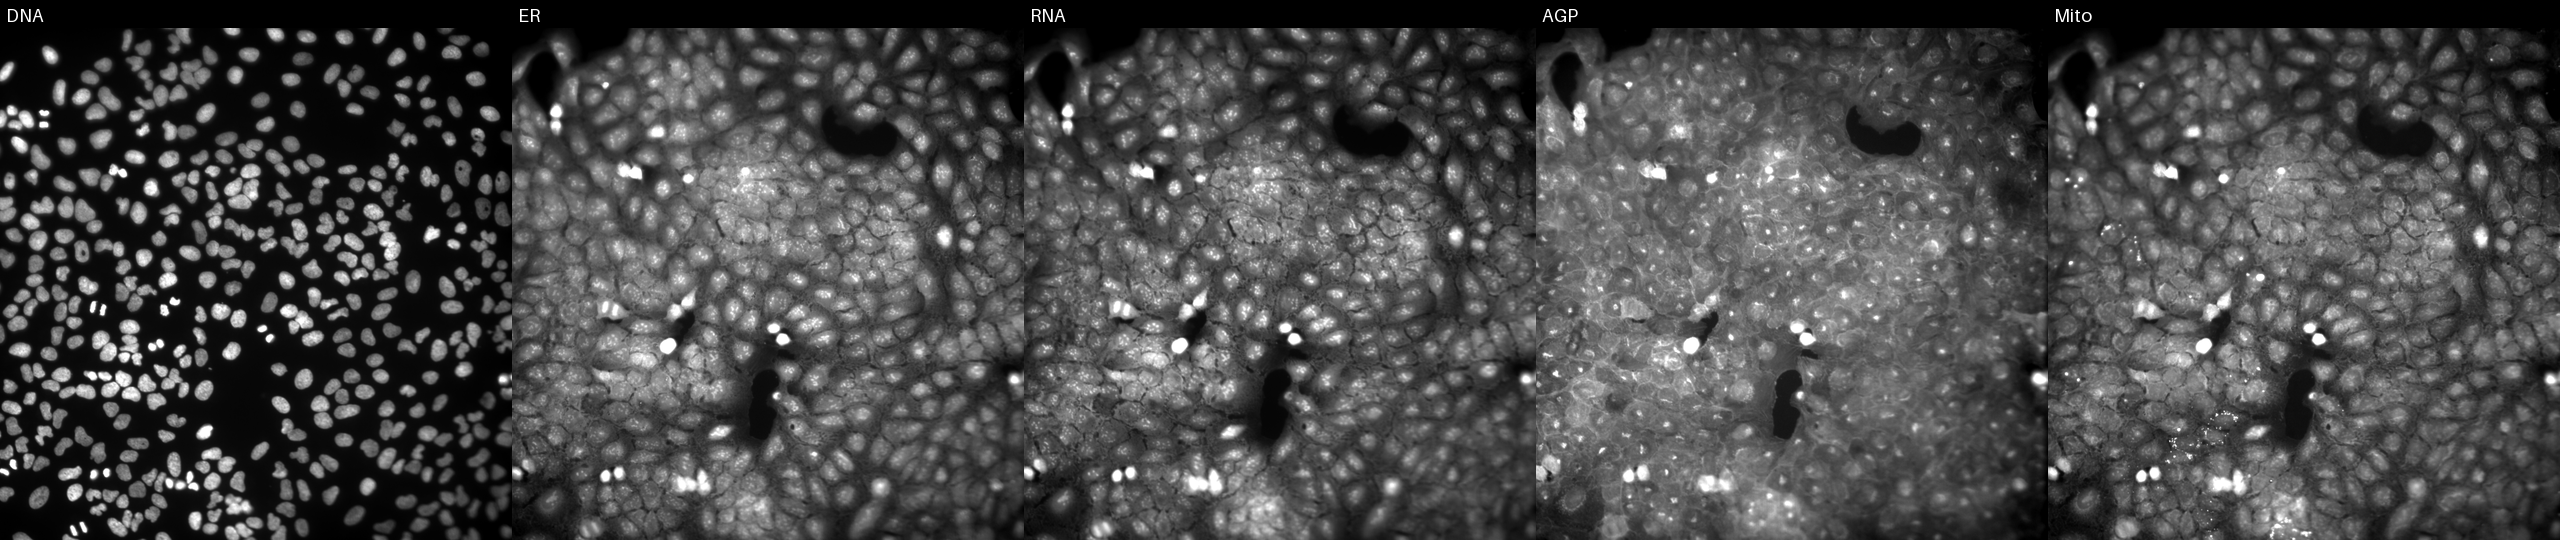
JUMP Cell Painting — COMPOUND plate. U2OS cells treated with a small-molecule compound (JUMP id JCP2022_052098). Channels (left→right): DNA, ER, RNA, AGP, and Mito. Source 9, plate GR00003382, well AC43.